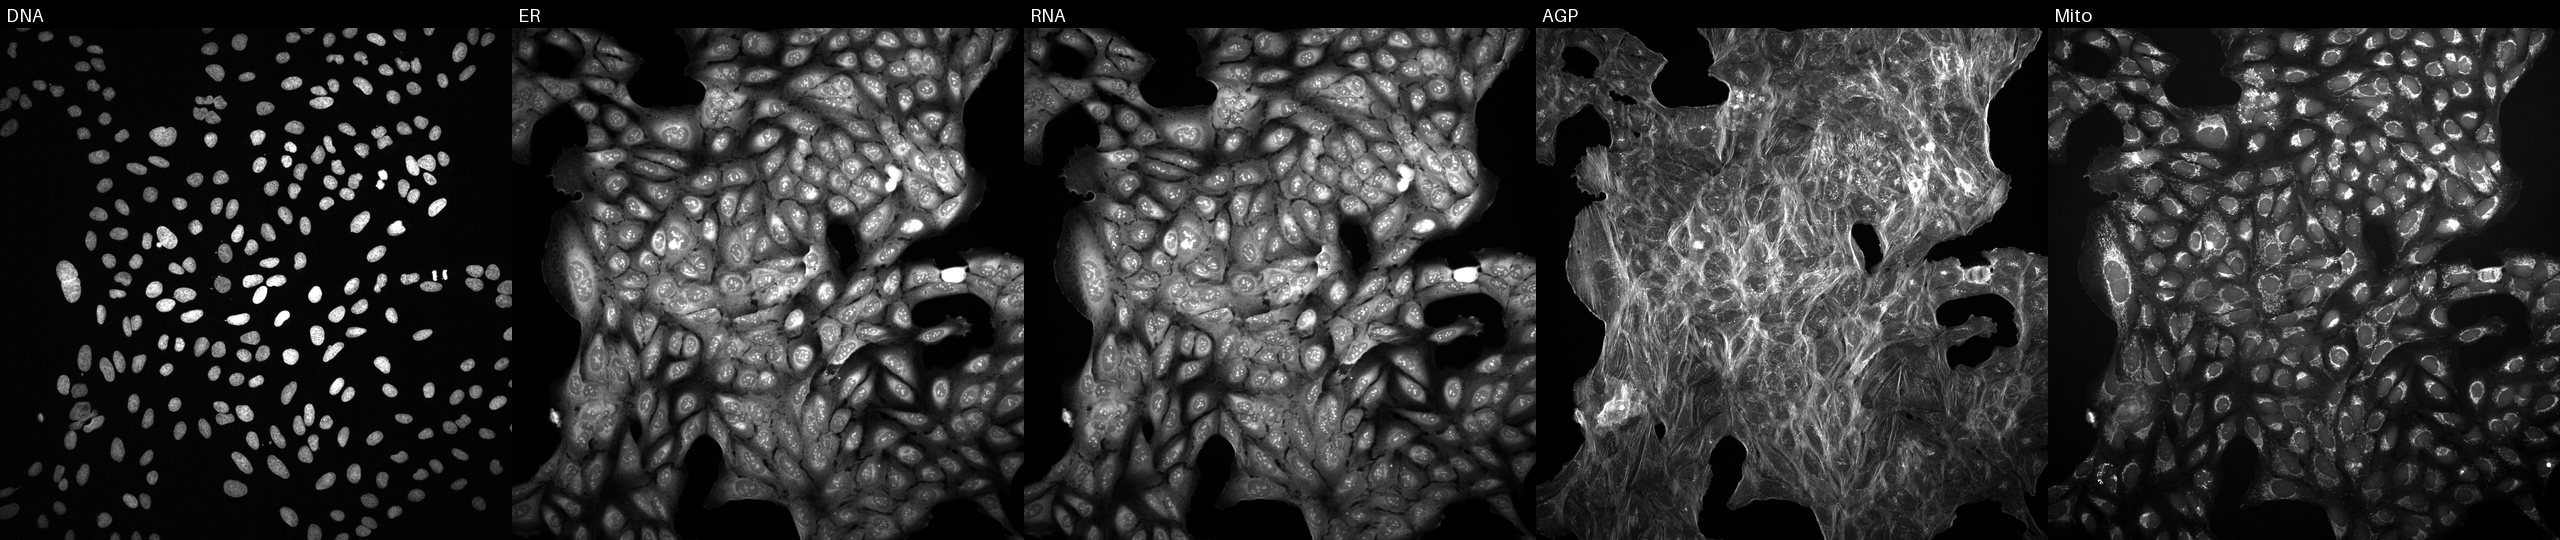
Five-channel Cell Painting image of U2OS cells perturbed with a small-molecule compound (InChIKey WJBLNOPPDWQMCH-UHFFFAOYSA-N) (JUMP id JCP2022_099089). Channels (left→right): DNA, ER, RNA, AGP, and Mito. Source 2, plate 1053597936, well O02.